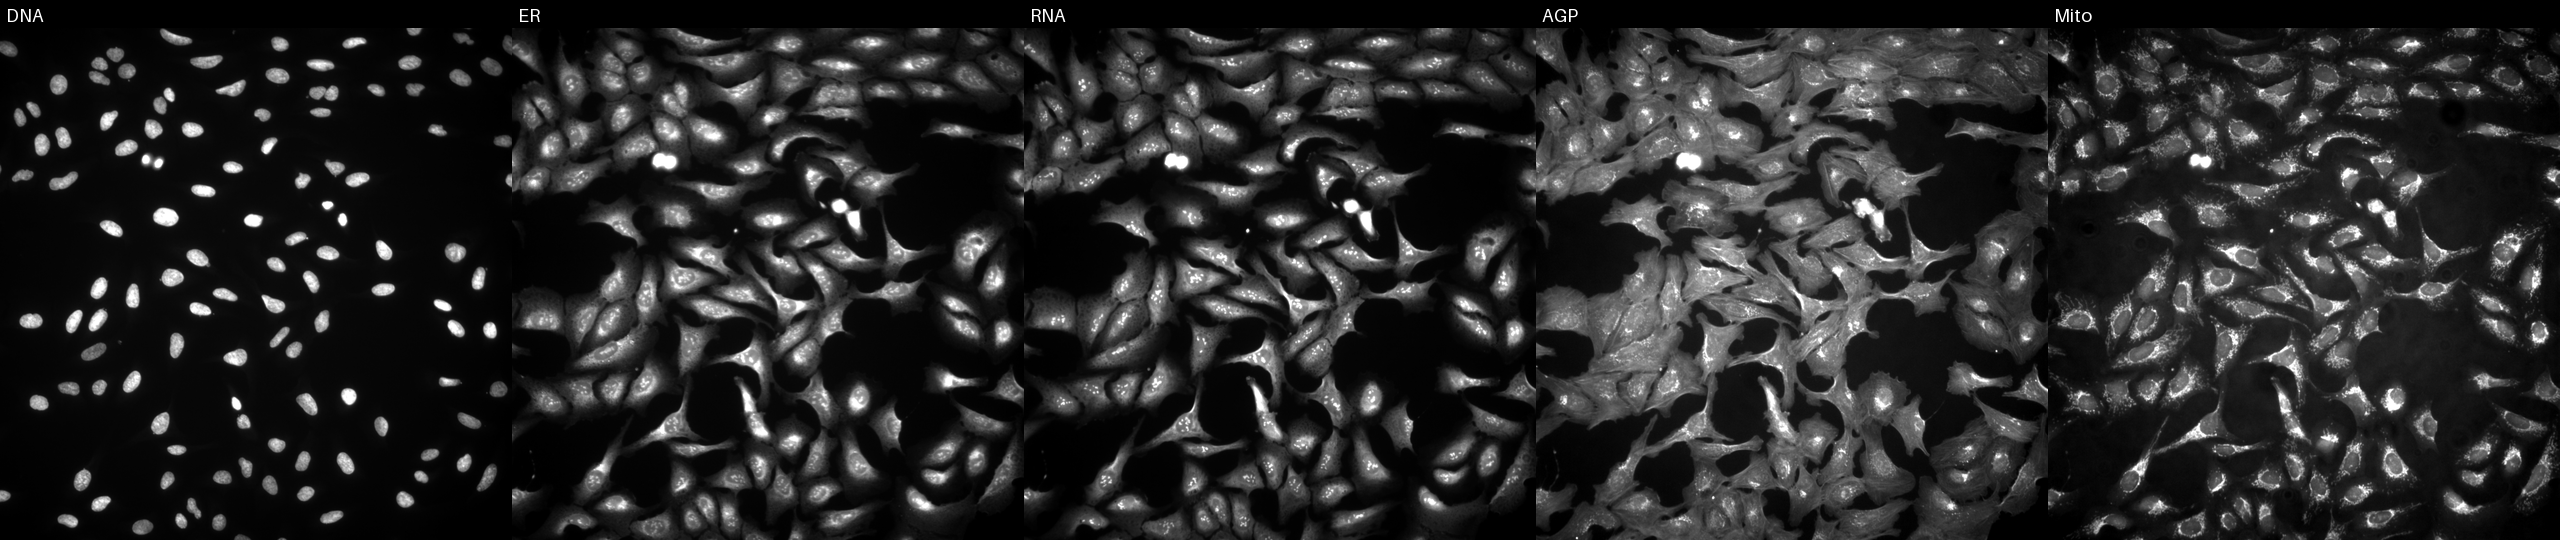
From left to right: DNA (nuclei); ER (endoplasmic reticulum); RNA (nucleoli and cytoplasmic RNA); AGP (actin cytoskeleton, Golgi, and plasma membrane); Mito (mitochondria). U2OS osteosarcoma cells with CLEC4D overexpressed (ORF) (JUMP id JCP2022_905085). Cell Painting assay, JUMP-CP dataset. Source 4, plate BR00123509, well J14.